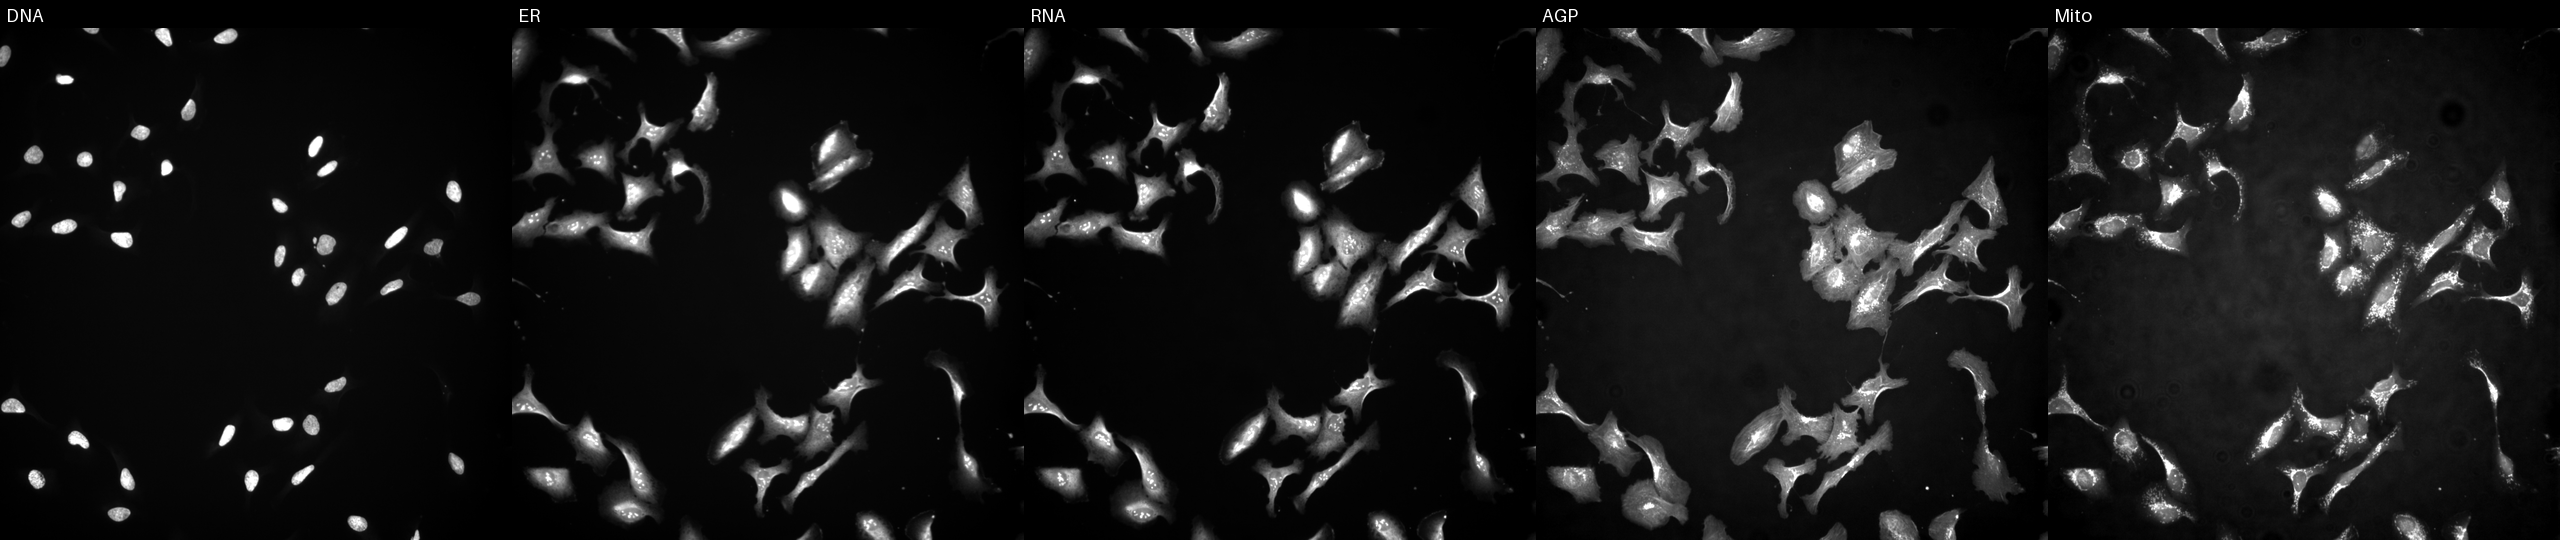
The five panels, left to right, show DNA (nuclei); ER (endoplasmic reticulum); RNA (nucleoli and cytoplasmic RNA); AGP (actin cytoskeleton, Golgi, and plasma membrane); Mito (mitochondria). U2OS osteosarcoma cells with ZNF169 overexpressed (ORF) (JUMP id JCP2022_912446). Cell Painting assay, JUMP-CP dataset.